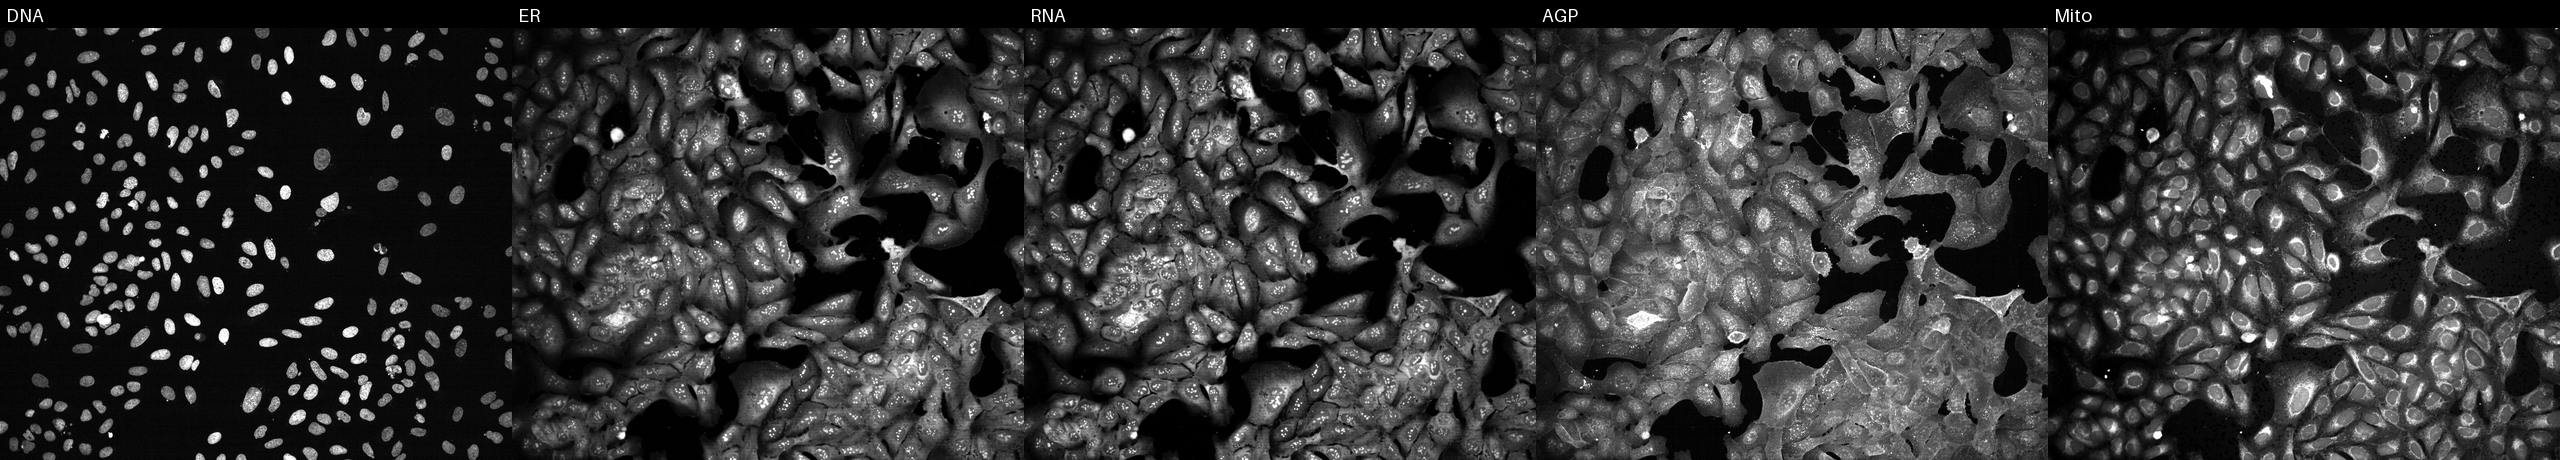
Channels (left→right): DNA (nuclei); ER (endoplasmic reticulum); RNA (nucleoli and cytoplasmic RNA); AGP (actin cytoskeleton, Golgi, and plasma membrane); Mito (mitochondria). U2OS osteosarcoma cells following CRISPR knockout of PGLYRP3 (JUMP id JCP2022_805078). Cell Painting assay, JUMP-CP dataset. Source 13, plate CP-CC9-R5-01, well B21.